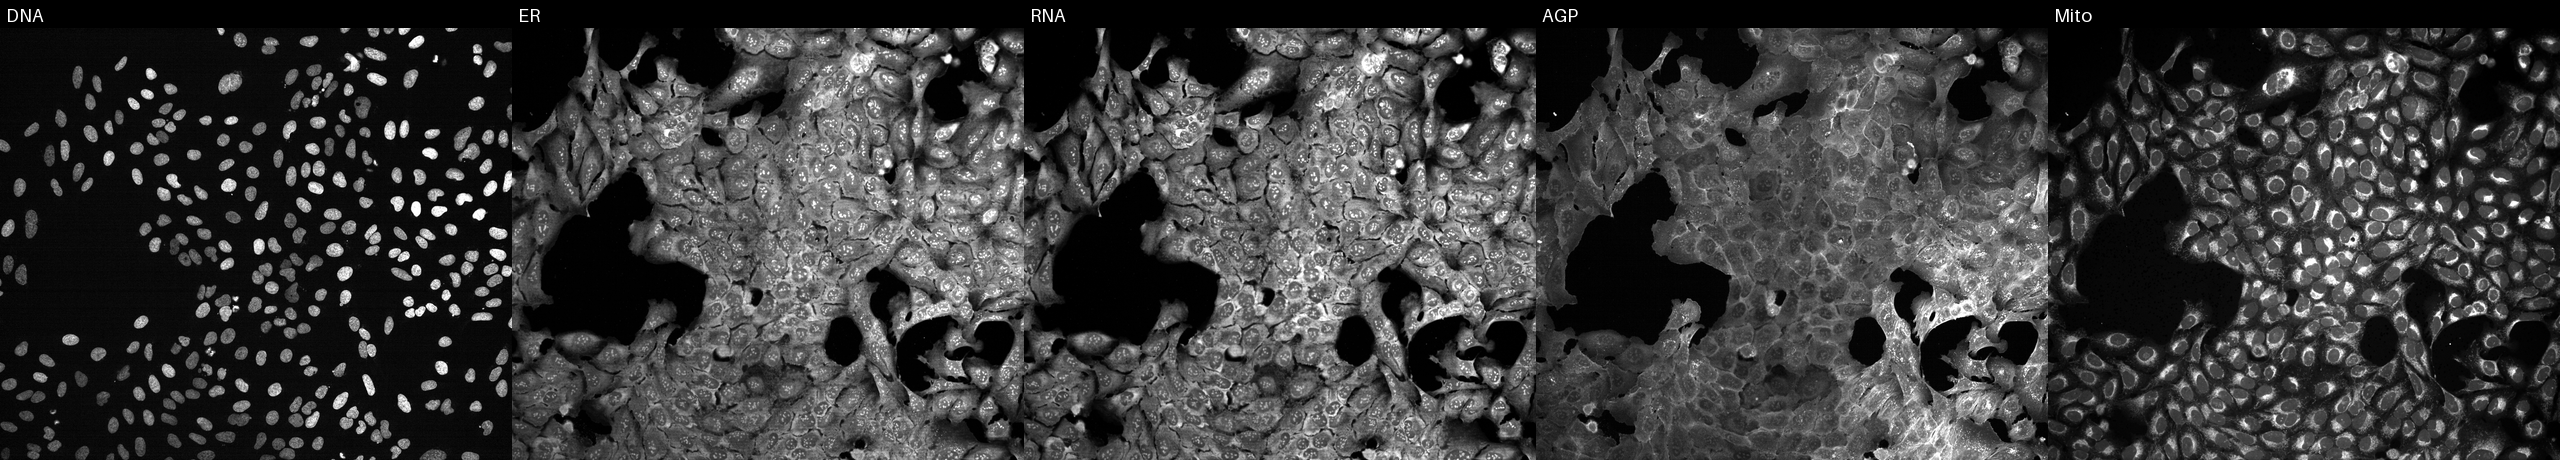
U2OS cells, Cell Painting assay, with CAND2 knocked out by CRISPR (JUMP id JCP2022_801036). Channels (left→right): Hoechst 33342, concanavalin A, SYTO 14, phalloidin and WGA, MitoTracker. Each panel is percentile-stretched 16-bit fluorescence.